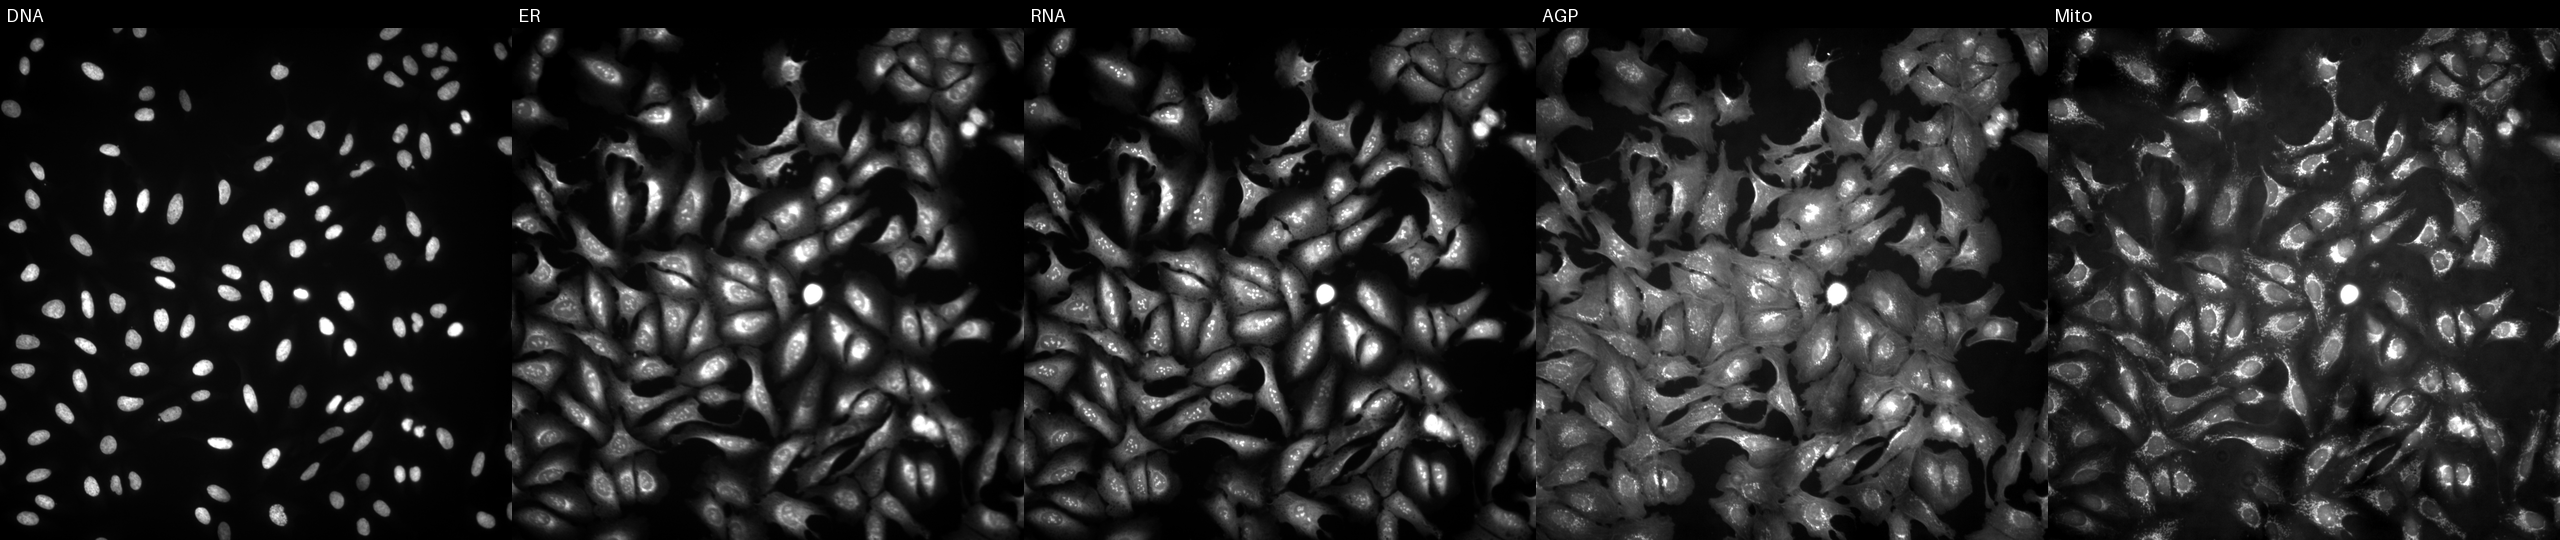
High-content fluorescence microscopy (Cell Painting). Cell line: U2OS. Perturbation: expressing eGFP (ORF positive control) (JUMP id JCP2022_915132). The five panels, left to right, show DNA, ER, RNA, AGP, and Mito. Source 4, plate BR00121543, well P17.